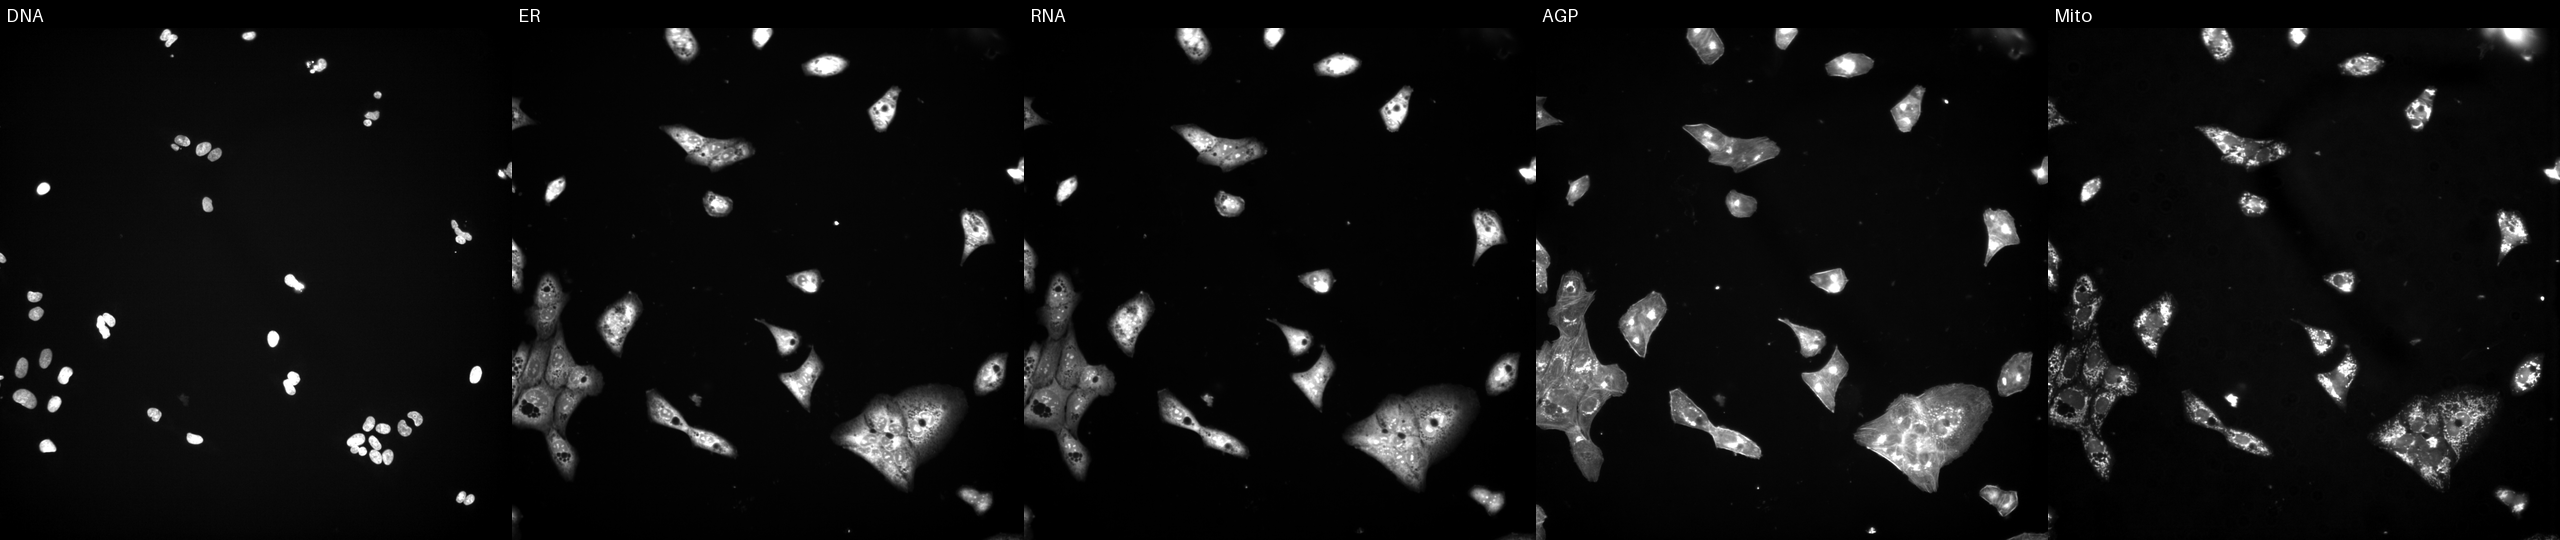
From left to right: DNA (nuclei); ER (endoplasmic reticulum); RNA (nucleoli and cytoplasmic RNA); AGP (actin cytoskeleton, Golgi, and plasma membrane); Mito (mitochondria). U2OS osteosarcoma cells exposed to a small-molecule compound (InChIKey SCELLOWTHJGVIC-UHFFFAOYSA-N) [SMILES: CC1CN(CC(=O)Nc2ccc3c(c2)Cc2cccc(-c4cc(=O)cc(N5CCOCC5)o4)c2S3)CC(C)O1] (JUMP id JCP2022_082234). Cell Painting assay, JUMP-CP dataset. Source 3, plate JCPQC053, well J17.